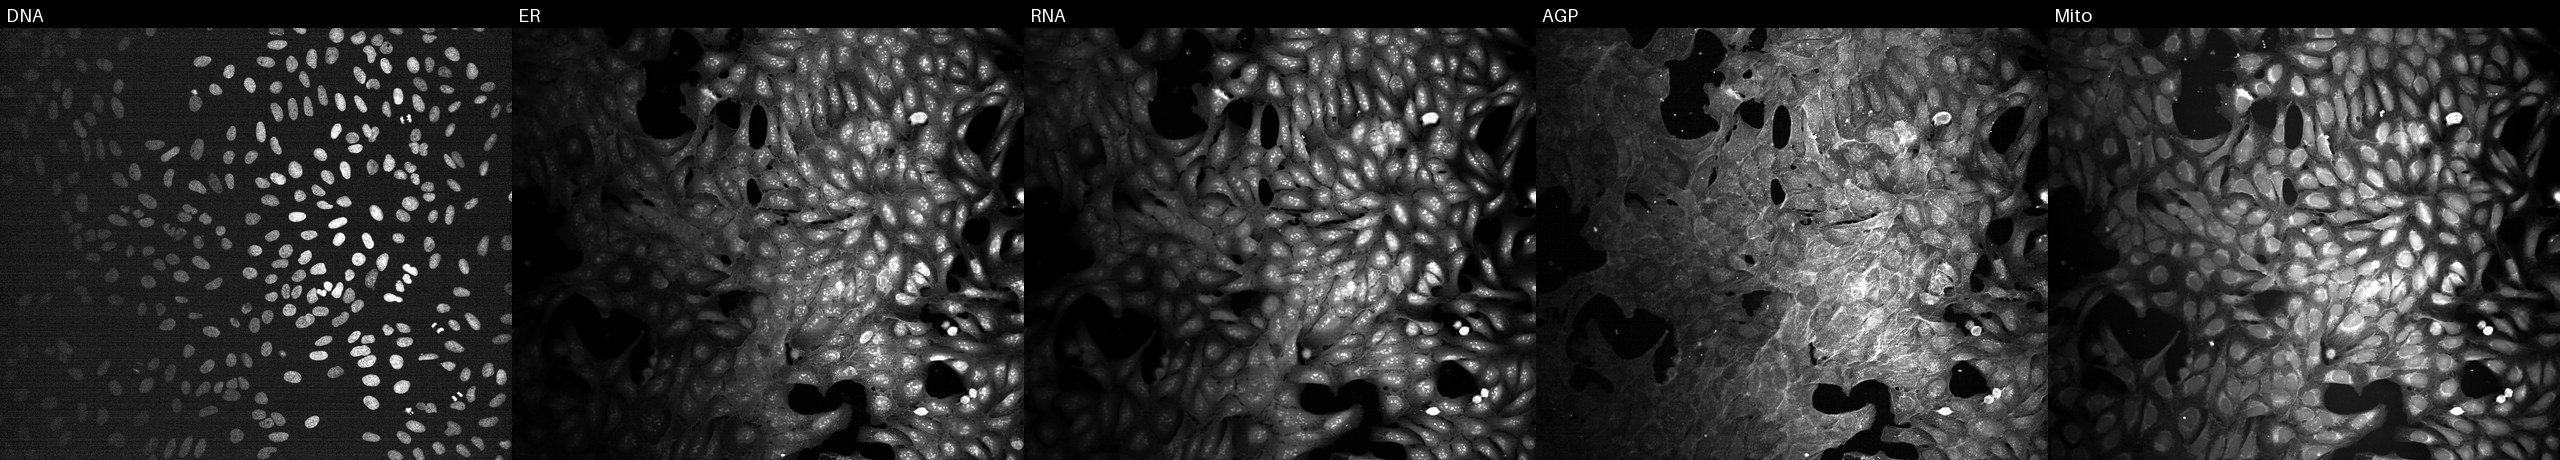
This image strip shows the five Cell Painting channels for a single field of U2OS cells exposed to the positive-control compound quinidine (JUMP id JCP2022_050797). From left to right: DNA, ER, RNA, AGP, and Mito.